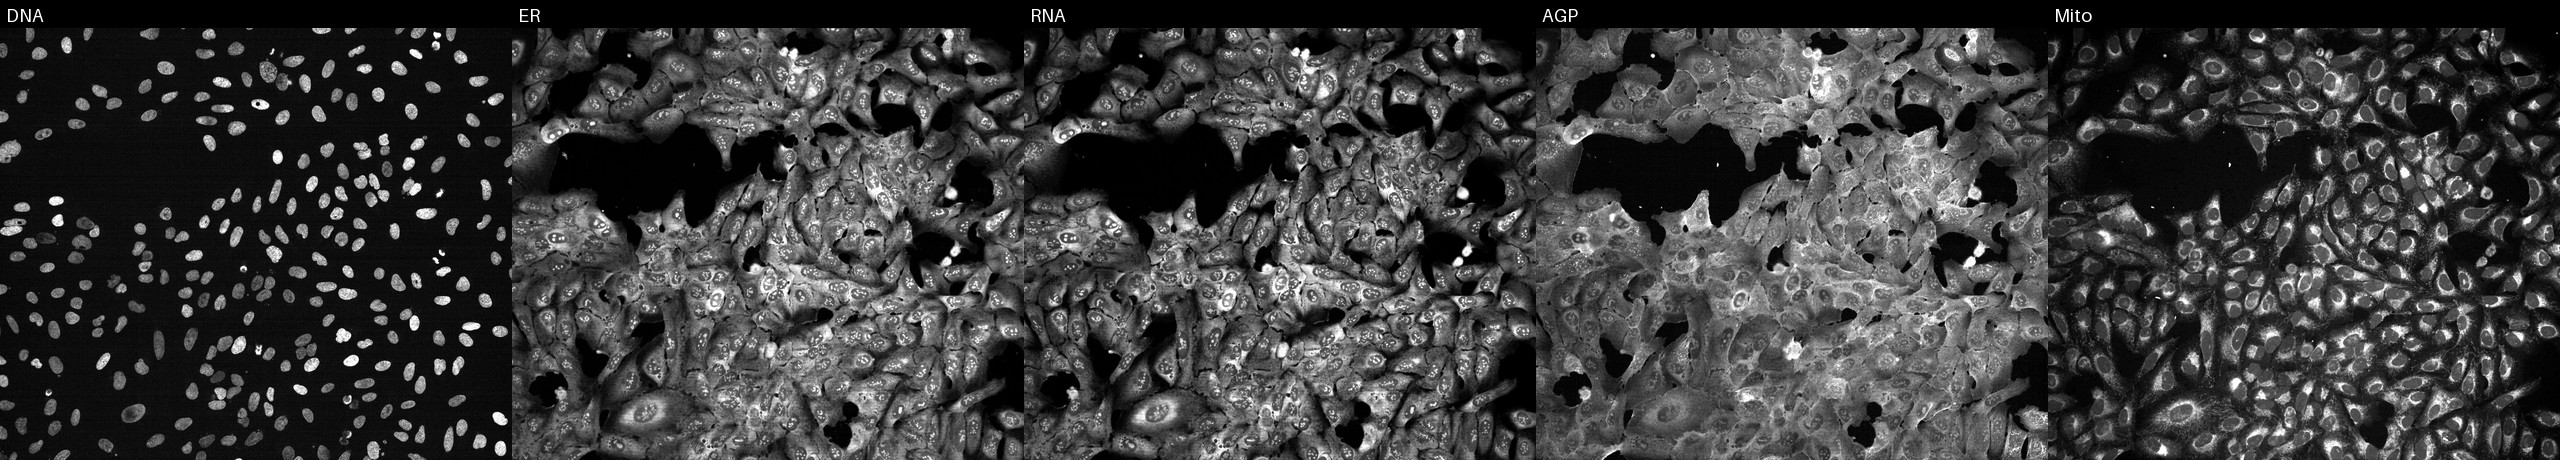
U2OS cells, Cell Painting assay, with RAB5B knocked out by CRISPR. Panels show, left to right, Hoechst 33342, concanavalin A, SYTO 14, phalloidin and WGA, MitoTracker. Each panel is percentile-stretched 16-bit fluorescence. Source 13, plate CP-CC9-R3-01, well H10.